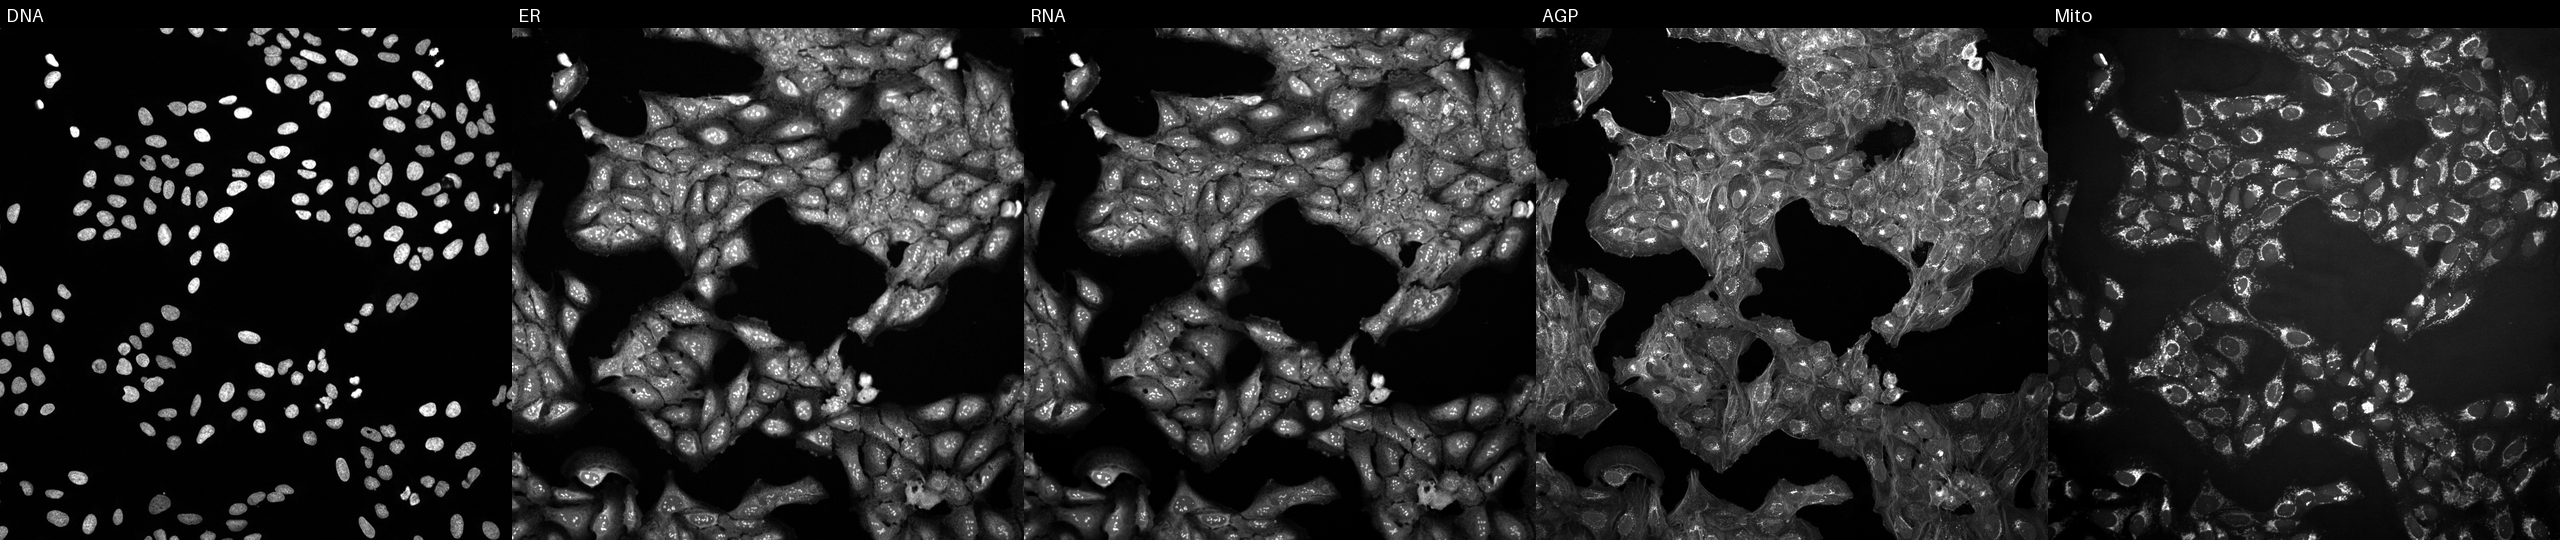
High-content fluorescence microscopy (Cell Painting). Cell line: U2OS. Perturbation: untreated (empty-well control) (JUMP id JCP2022_999999). The five panels, left to right, show DNA (nuclei); ER (endoplasmic reticulum); RNA (nucleoli and cytoplasmic RNA); AGP (actin cytoskeleton, Golgi, and plasma membrane); Mito (mitochondria).